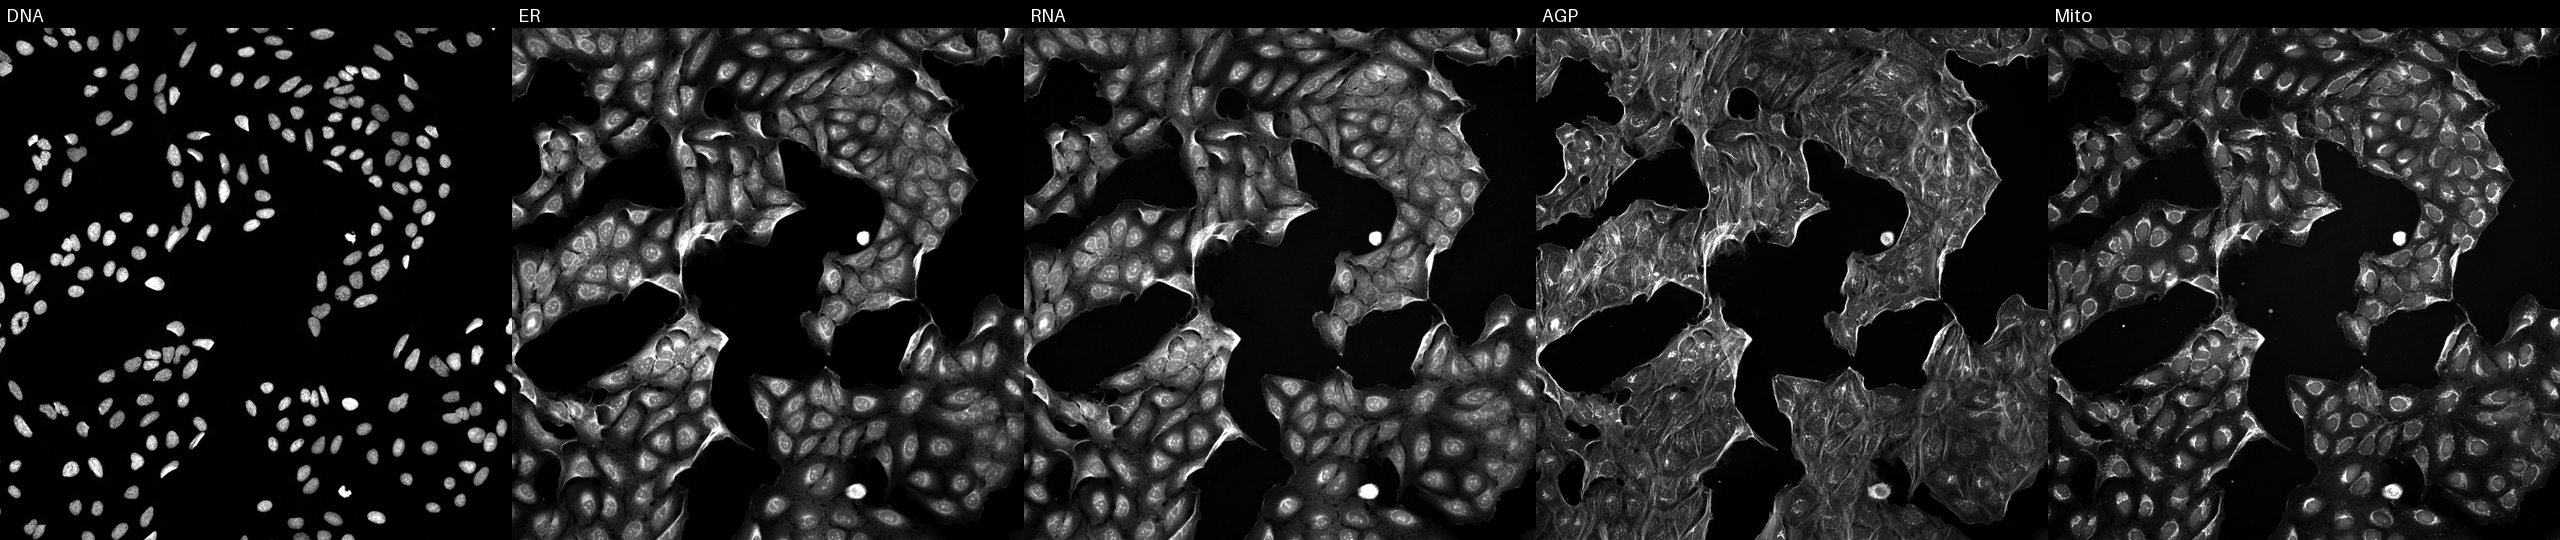
High-content fluorescence microscopy (Cell Painting). Cell line: U2OS. Perturbation: perturbed with a small-molecule compound (InChIKey DHMTURDWPRKSOA-UHFFFAOYSA-N) (JUMP id JCP2022_015955). The five panels, left to right, show DNA (nuclei); ER (endoplasmic reticulum); RNA (nucleoli and cytoplasmic RNA); AGP (actin cytoskeleton, Golgi, and plasma membrane); Mito (mitochondria).